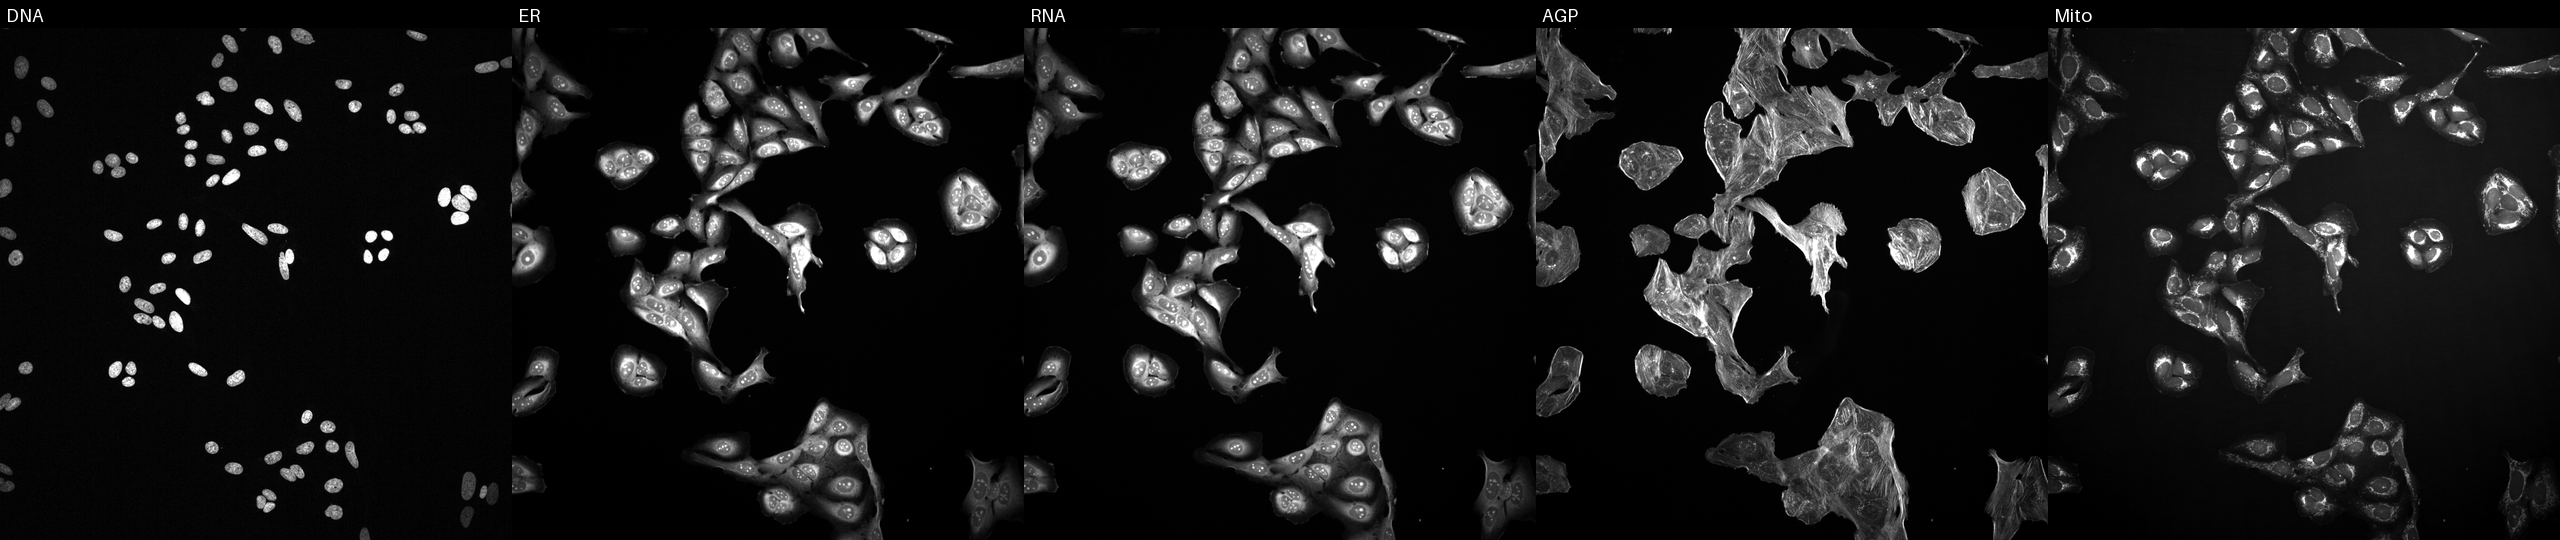
JUMP Cell Painting — TARGET2 plate. U2OS cells perturbed with a small-molecule compound (InChIKey WYWHKKSPHMUBEB-UHFFFAOYSA-N) (JUMP id JCP2022_102083). Channels (left→right): Hoechst 33342, concanavalin A, SYTO 14, phalloidin and WGA, MitoTracker. Source 2, plate 1053597936, well D20.